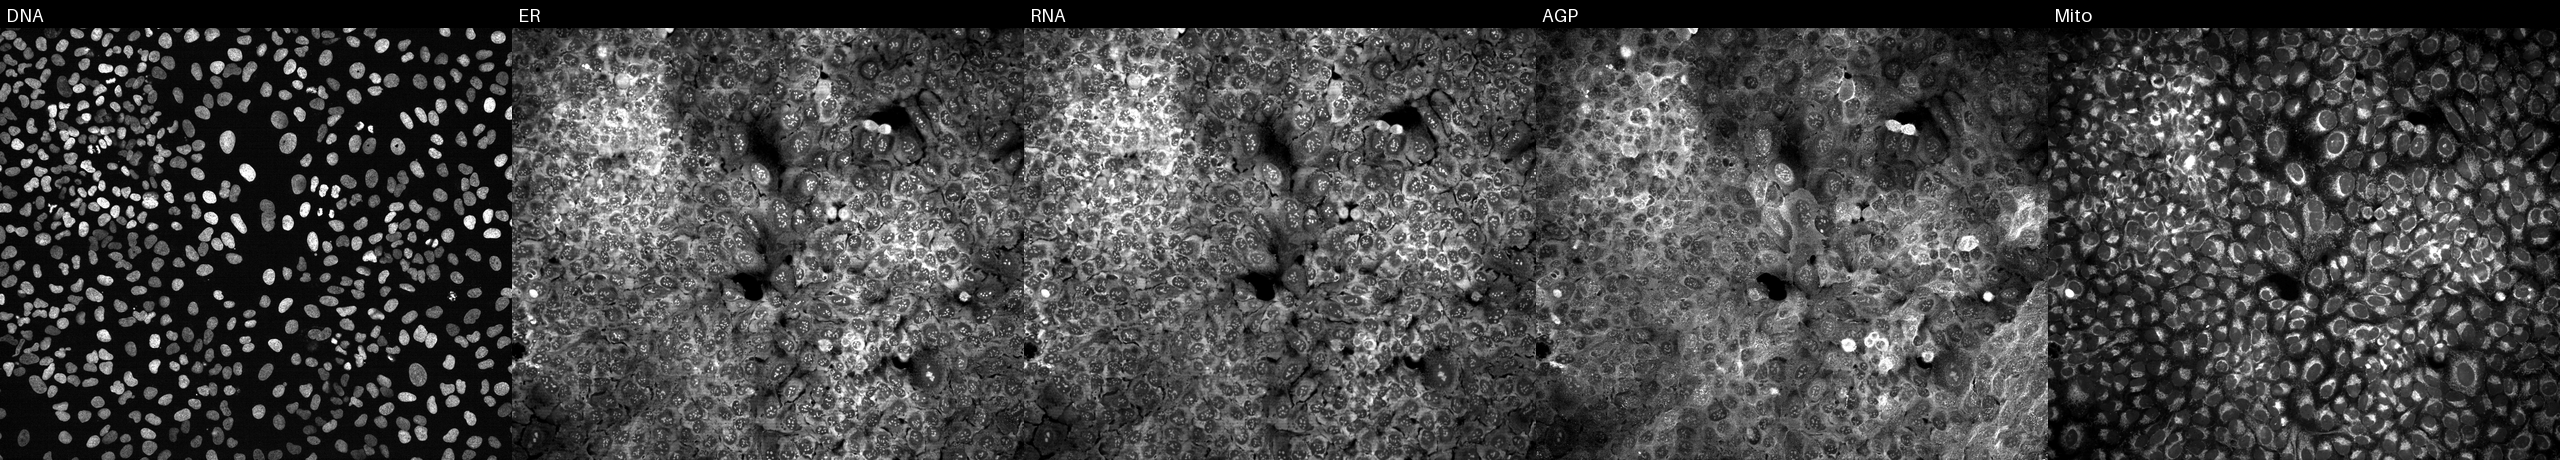
High-content fluorescence microscopy (Cell Painting). Cell line: U2OS. Perturbation: following CRISPR knockout of ABHD17B (JUMP id JCP2022_800074). Panels show, left to right, DNA, ER, RNA, AGP, and Mito.